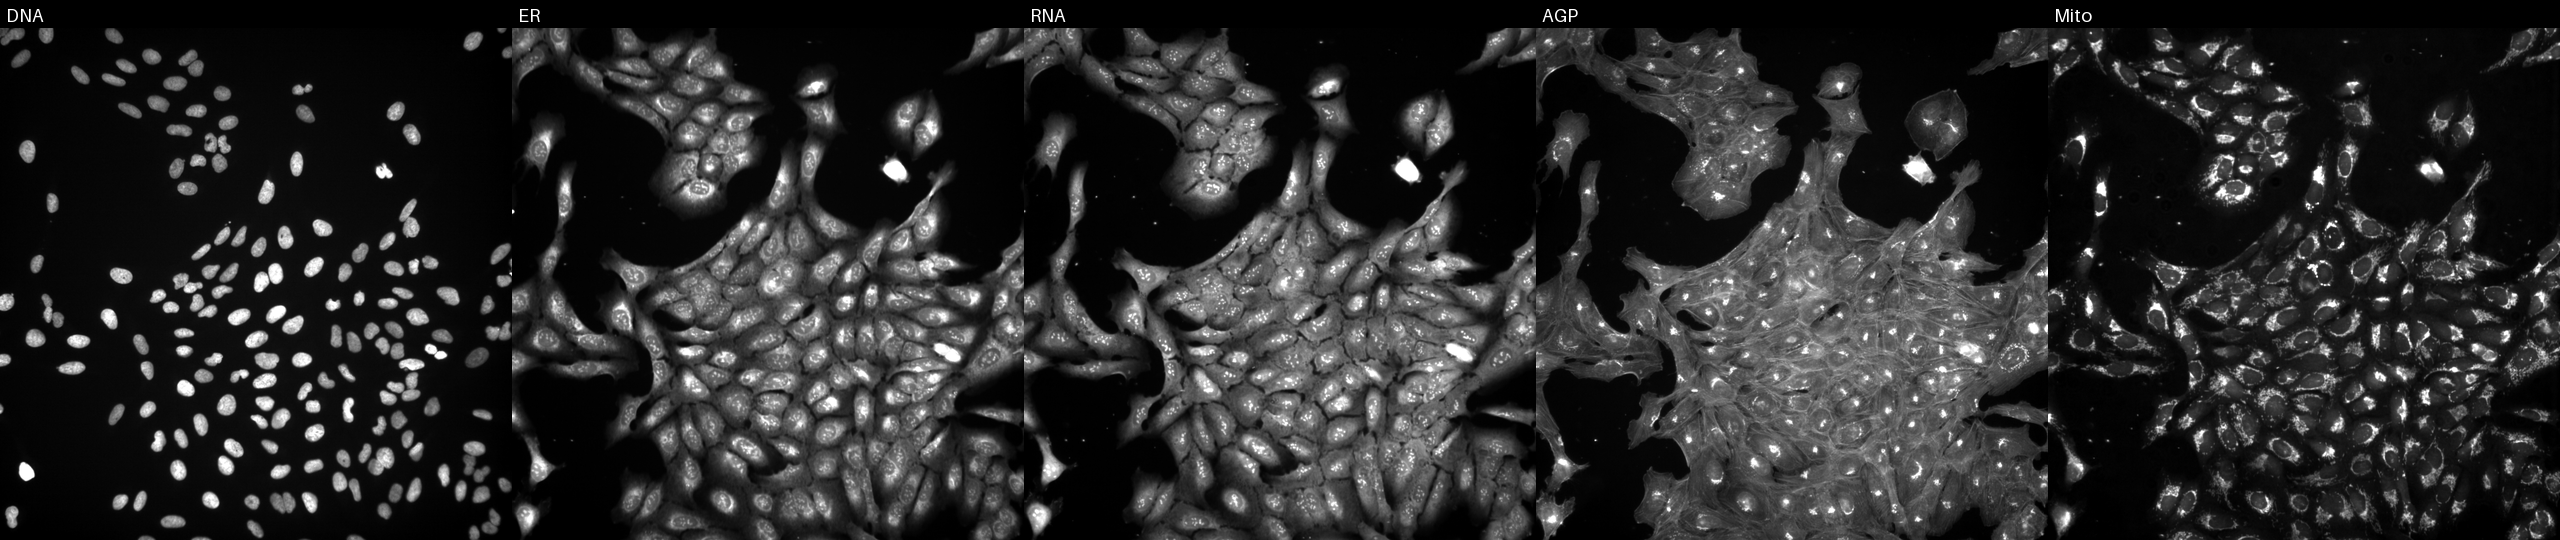
JUMP Cell Painting — COMPOUND plate. U2OS cells exposed to a small-molecule compound (JUMP id JCP2022_107338). Channels (left→right): DNA, ER, RNA, AGP, and Mito. Source 3, plate BR5867a3, well M15.